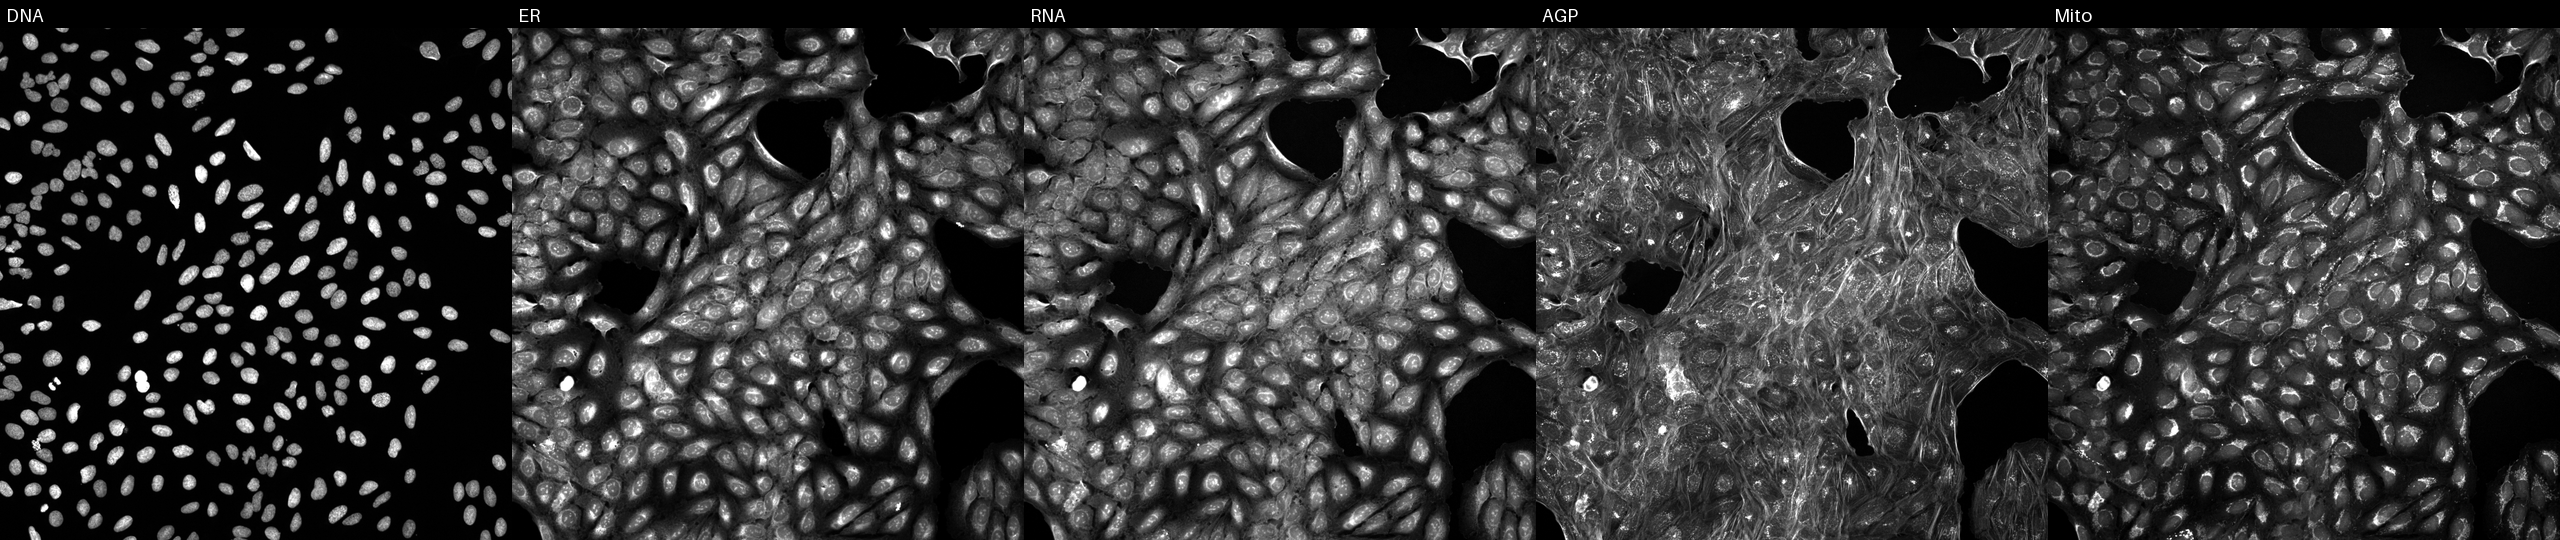
Channels (left→right): Hoechst 33342, concanavalin A, SYTO 14, phalloidin and WGA, MitoTracker. U2OS osteosarcoma cells treated with a small-molecule compound (InChIKey HGVDHZBSSITLCT-UHFFFAOYSA-N) [SMILES: CN1CCc2nc(C(=O)NC3CC(C(=O)N(C)C)CCC3NC(=O)C(=O)N=c3ccc(Cl)c[nH]3)sc2C1] (JUMP id JCP2022_030094). Cell Painting assay, JUMP-CP dataset.